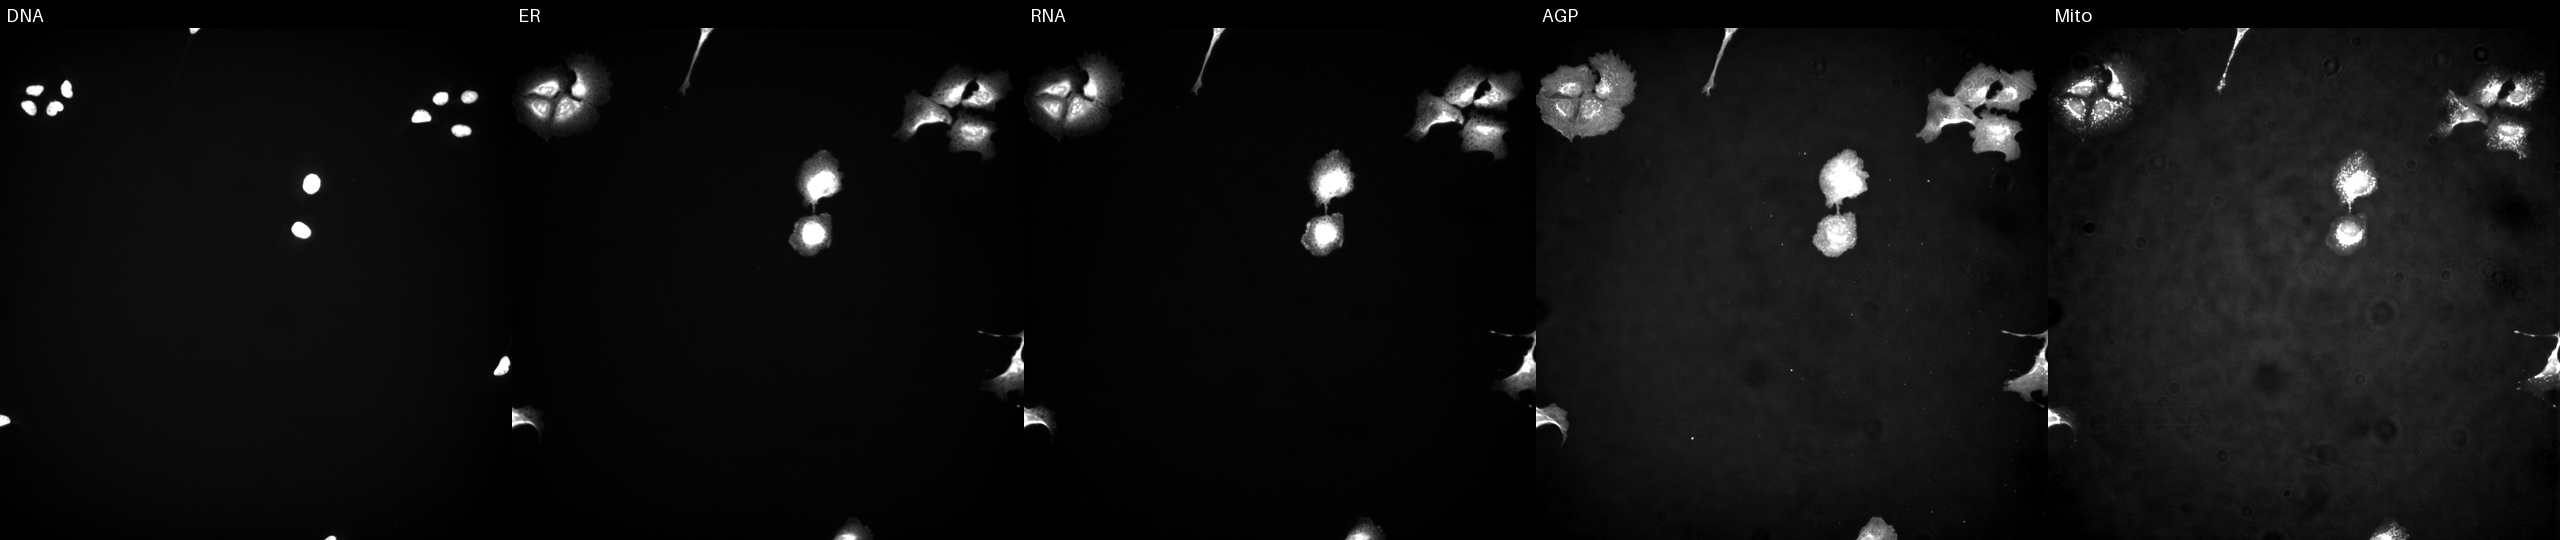
High-content fluorescence microscopy (Cell Painting). Cell line: U2OS. Perturbation: overexpressing ERBB2 via ORF transduction. From left to right: DNA (nuclei); ER (endoplasmic reticulum); RNA (nucleoli and cytoplasmic RNA); AGP (actin cytoskeleton, Golgi, and plasma membrane); Mito (mitochondria). Source 4, plate BR00123945, well P09.